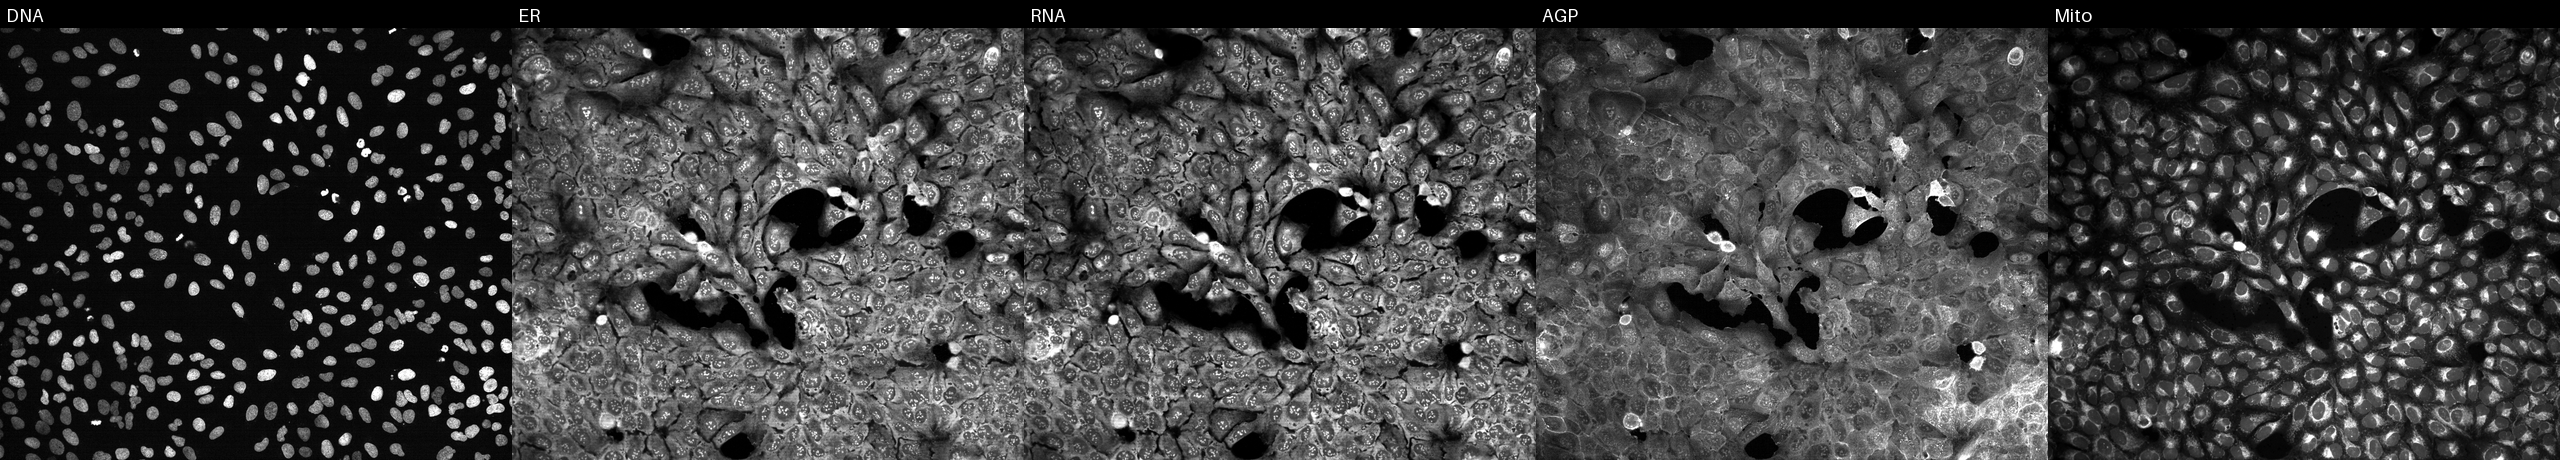
JUMP Cell Painting — CRISPR plate. U2OS cells with TSTA3 knocked out by CRISPR (JUMP id JCP2022_807376). Channels (left→right): Hoechst 33342, concanavalin A, SYTO 14, phalloidin and WGA, MitoTracker.